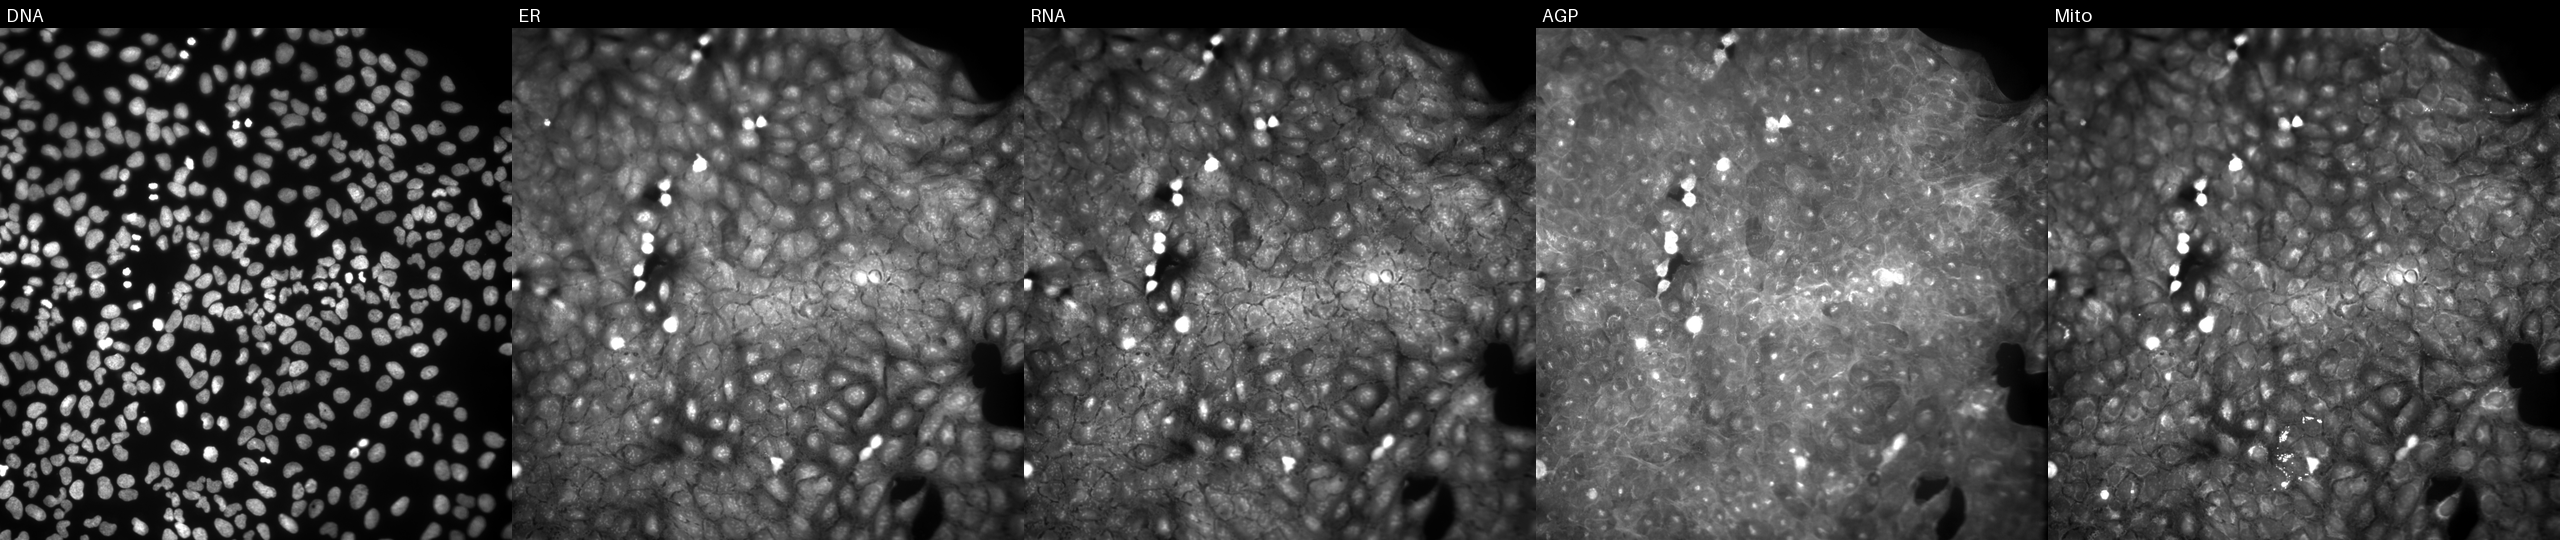
High-content fluorescence microscopy (Cell Painting). Cell line: U2OS. Perturbation: exposed to a small-molecule compound (InChIKey XJSYKMUTUDIPEM-UHFFFAOYSA-N) (JUMP id JCP2022_104086). Panels show, left to right, DNA, ER, RNA, AGP, and Mito. Source 9, plate GR00003381, well AC42.